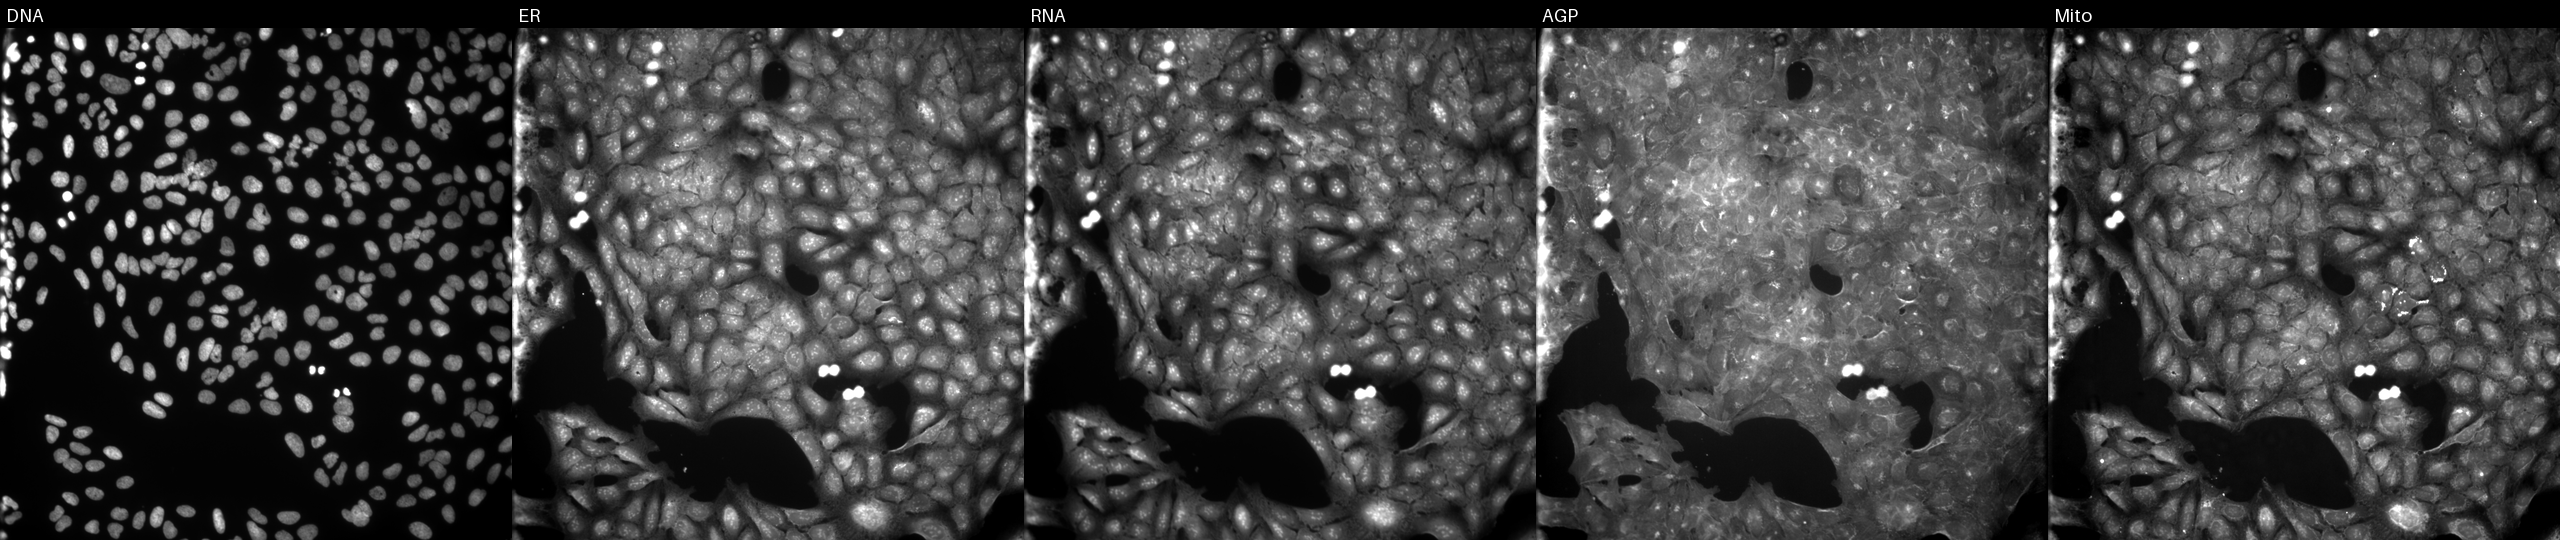
Five-channel Cell Painting image of U2OS cells exposed to a small-molecule compound (InChIKey XBQBYTWSYOGSQK-UHFFFAOYSA-N) [SMILES: Cc1ccccc1OCCn1c(=N)n(C(C)C)c2ccccc21]. The five panels, left to right, show DNA, ER, RNA, AGP, and Mito.